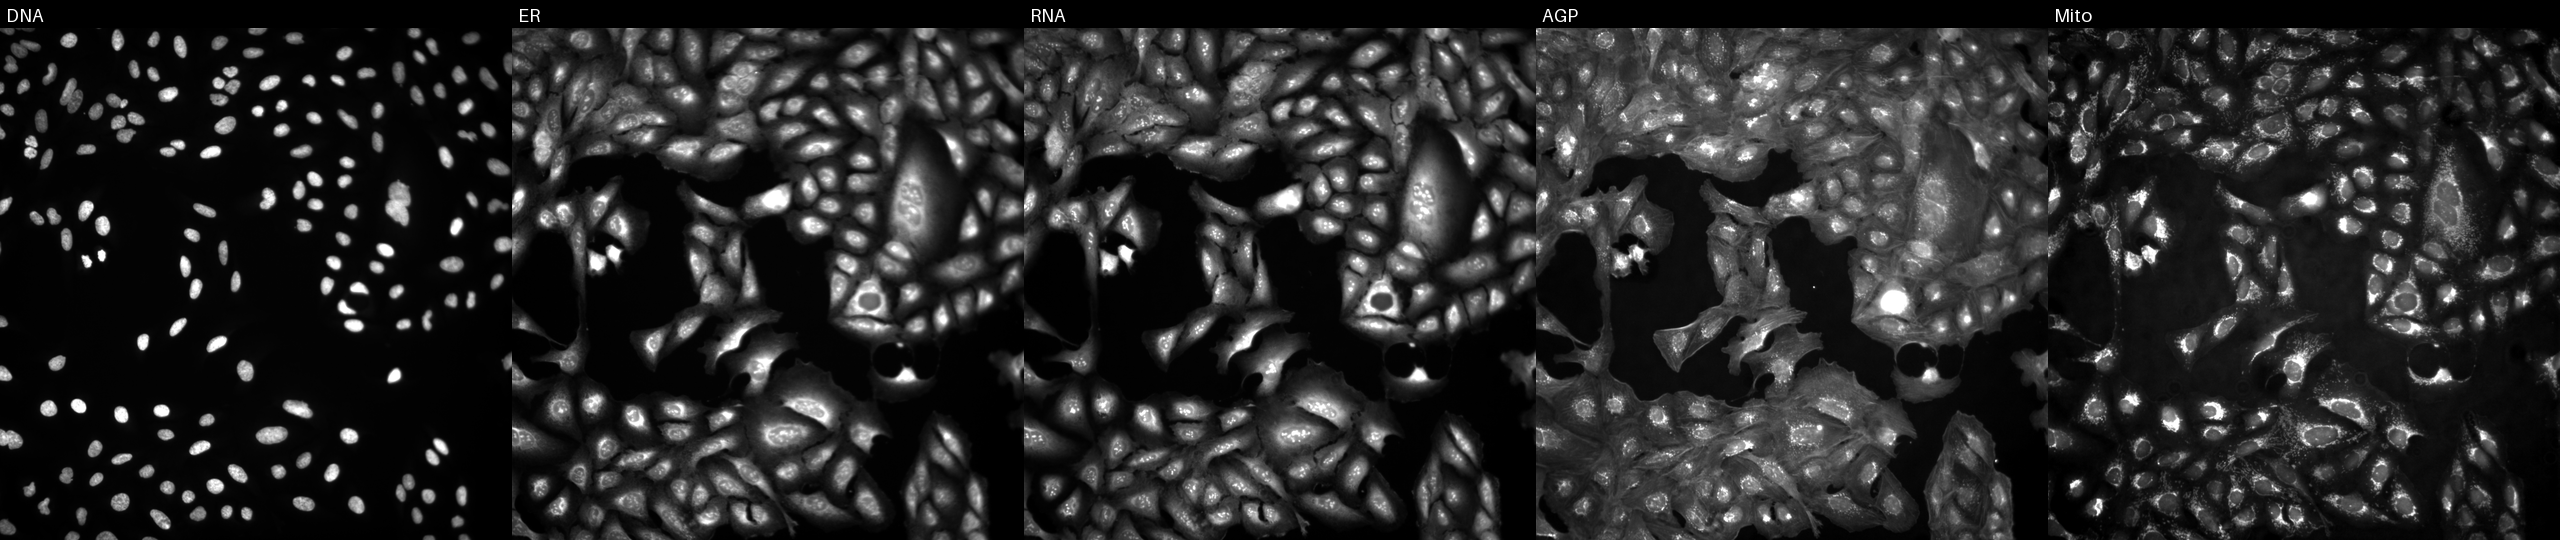
High-content fluorescence microscopy (Cell Painting). Cell line: U2OS. Perturbation: untreated (empty-well control). The five panels, left to right, show DNA (nuclei); ER (endoplasmic reticulum); RNA (nucleoli and cytoplasmic RNA); AGP (actin cytoskeleton, Golgi, and plasma membrane); Mito (mitochondria).